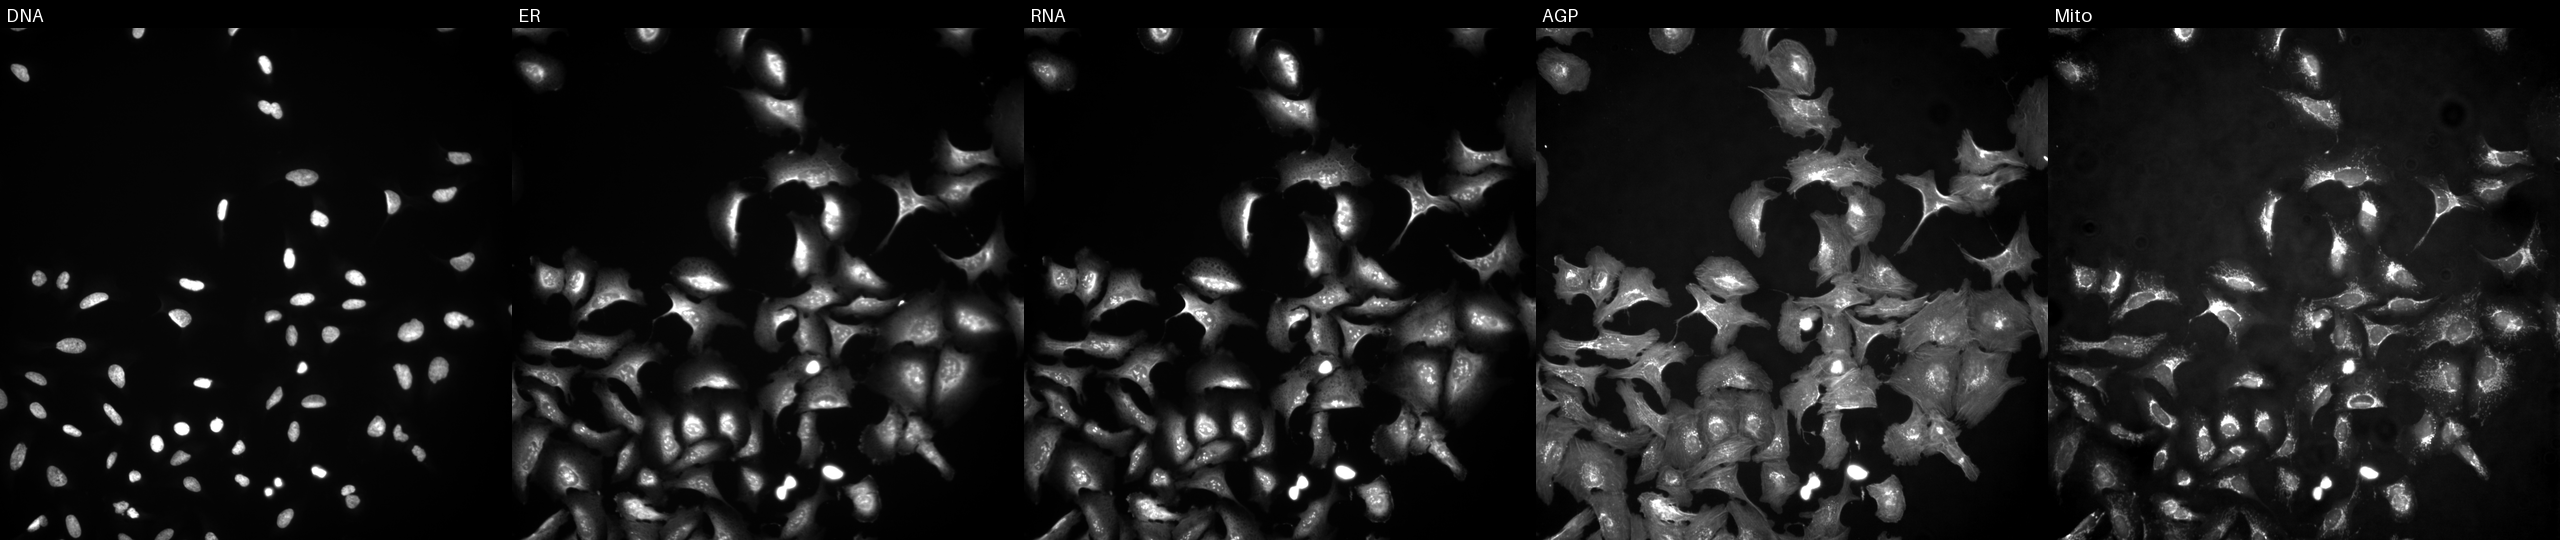
JUMP Cell Painting — ORF plate. U2OS cells with METTL15 overexpressed (ORF) (JUMP id JCP2022_912455). From left to right: DNA (nuclei); ER (endoplasmic reticulum); RNA (nucleoli and cytoplasmic RNA); AGP (actin cytoskeleton, Golgi, and plasma membrane); Mito (mitochondria).